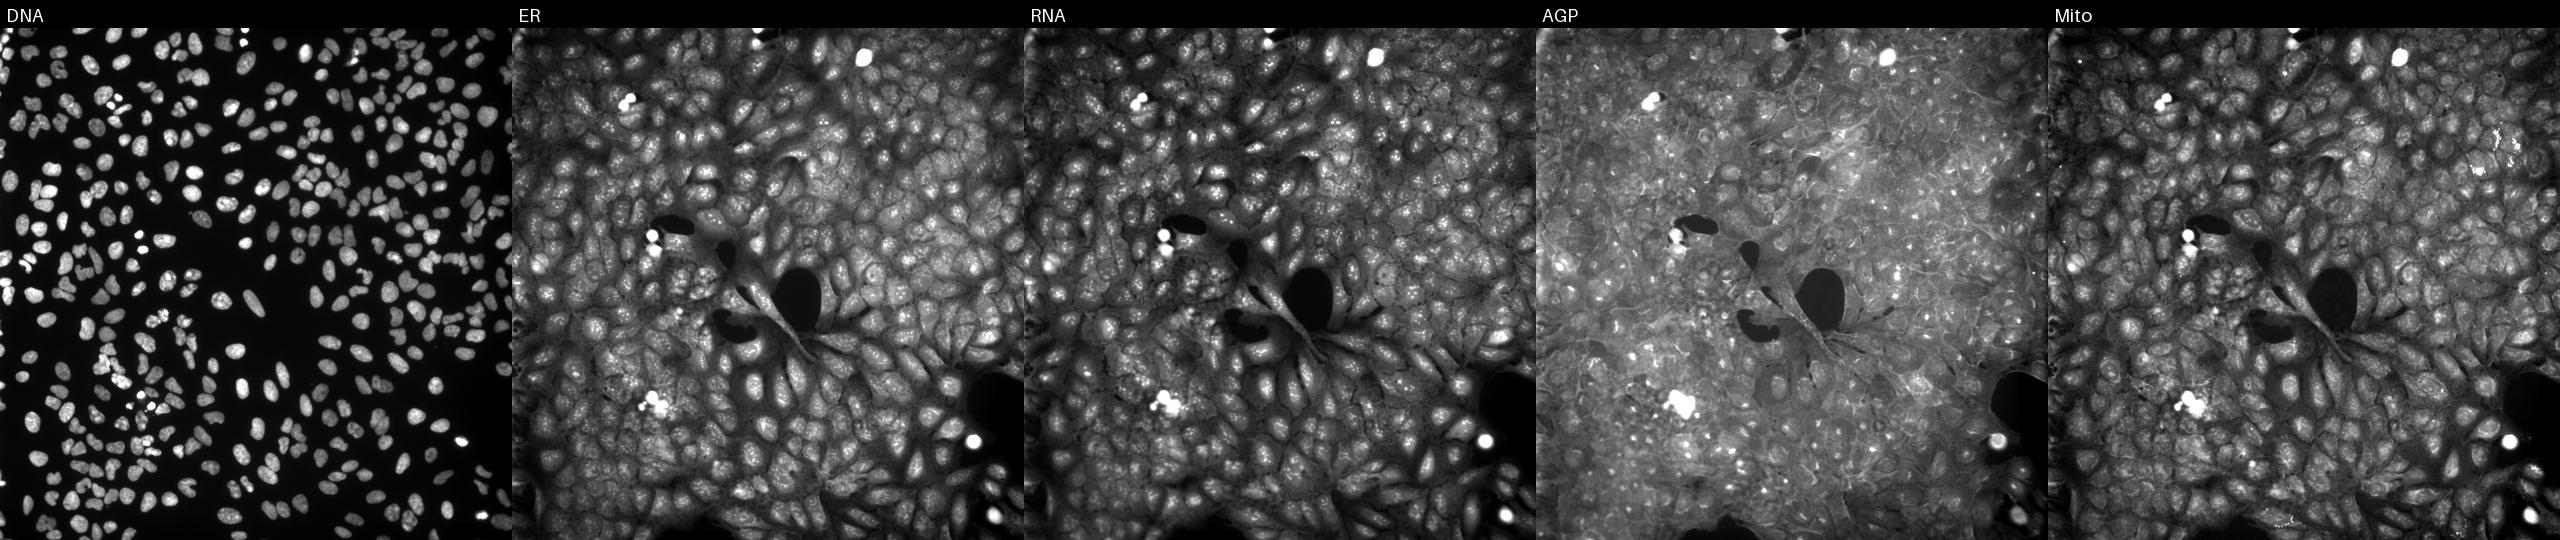
This image strip shows the five Cell Painting channels for a single field of U2OS cells treated with a small-molecule compound [SMILES: Cn1c(=O)c2c([nH]c(=NCCO)n2CCCc2ccccc2)n(C)c1=O] (JUMP id JCP2022_039372). Panels show, left to right, Hoechst 33342, concanavalin A, SYTO 14, phalloidin and WGA, MitoTracker.